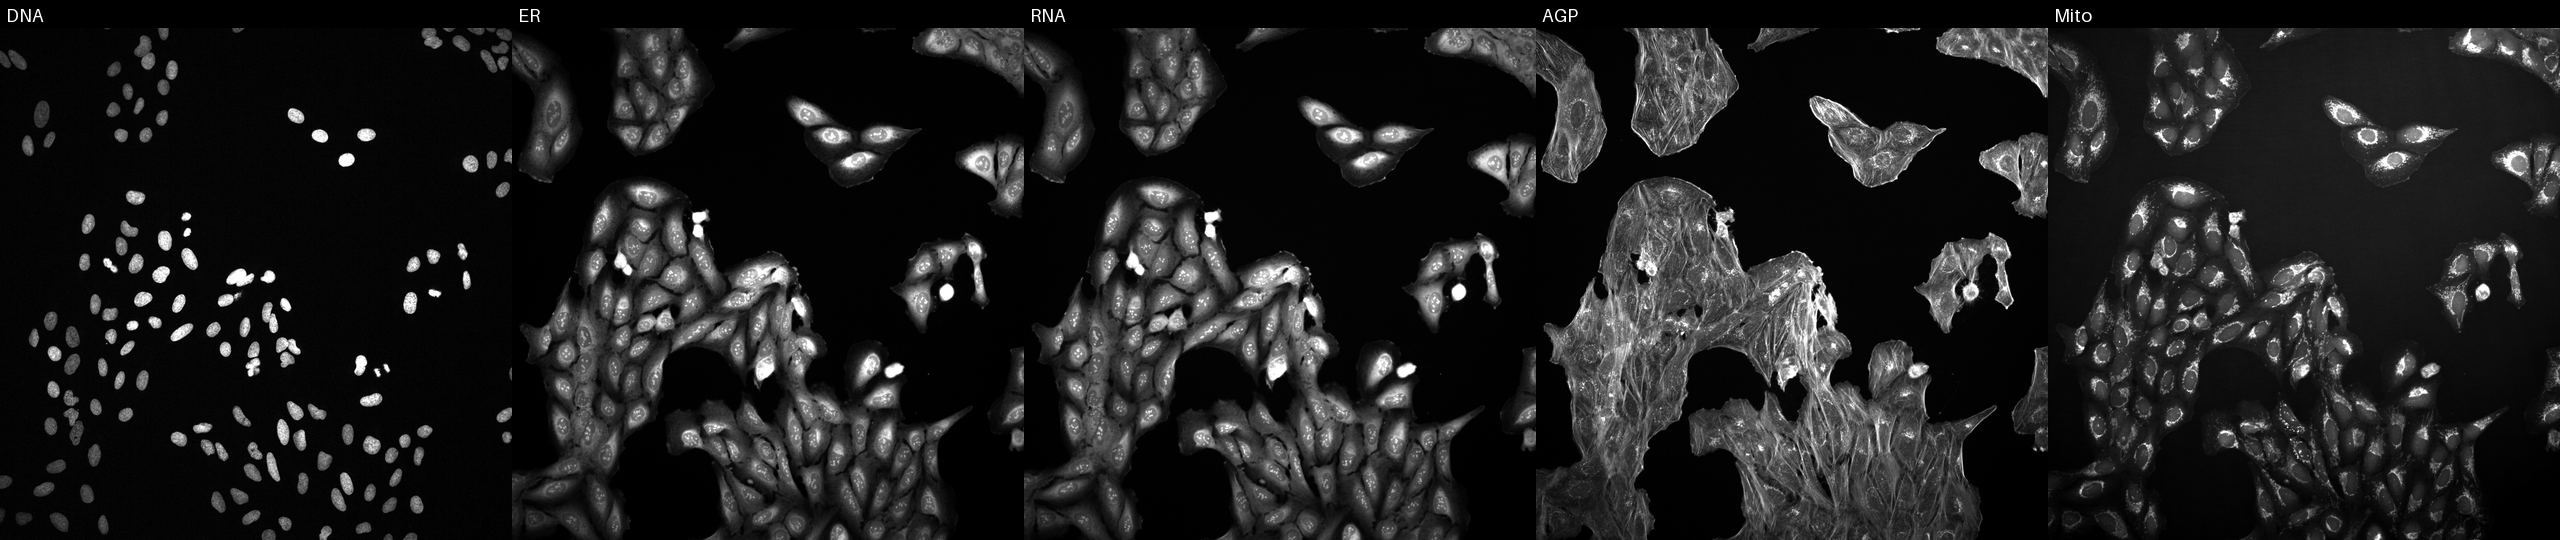
Panels show, left to right, DNA, ER, RNA, AGP, and Mito. U2OS osteosarcoma cells treated with a small-molecule compound (InChIKey HFYPTENHTPNXGP-UHFFFAOYSA-N). Cell Painting assay, JUMP-CP dataset. Source 2, plate 1053597936, well B11.